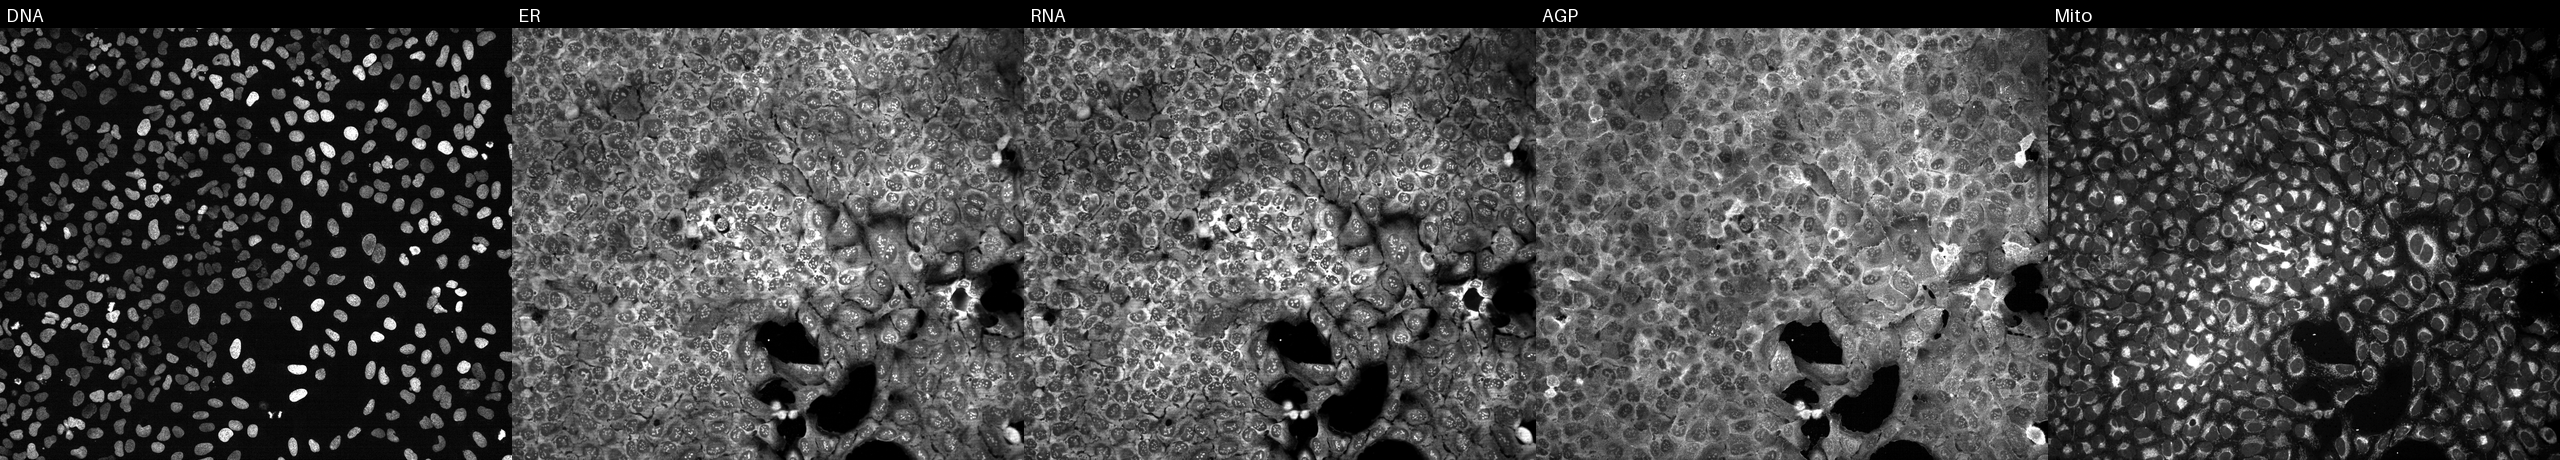
JUMP Cell Painting — CRISPR plate. U2OS cells CRISPR-edited to disrupt AANAT. Panels show, left to right, Hoechst 33342, concanavalin A, SYTO 14, phalloidin and WGA, MitoTracker.